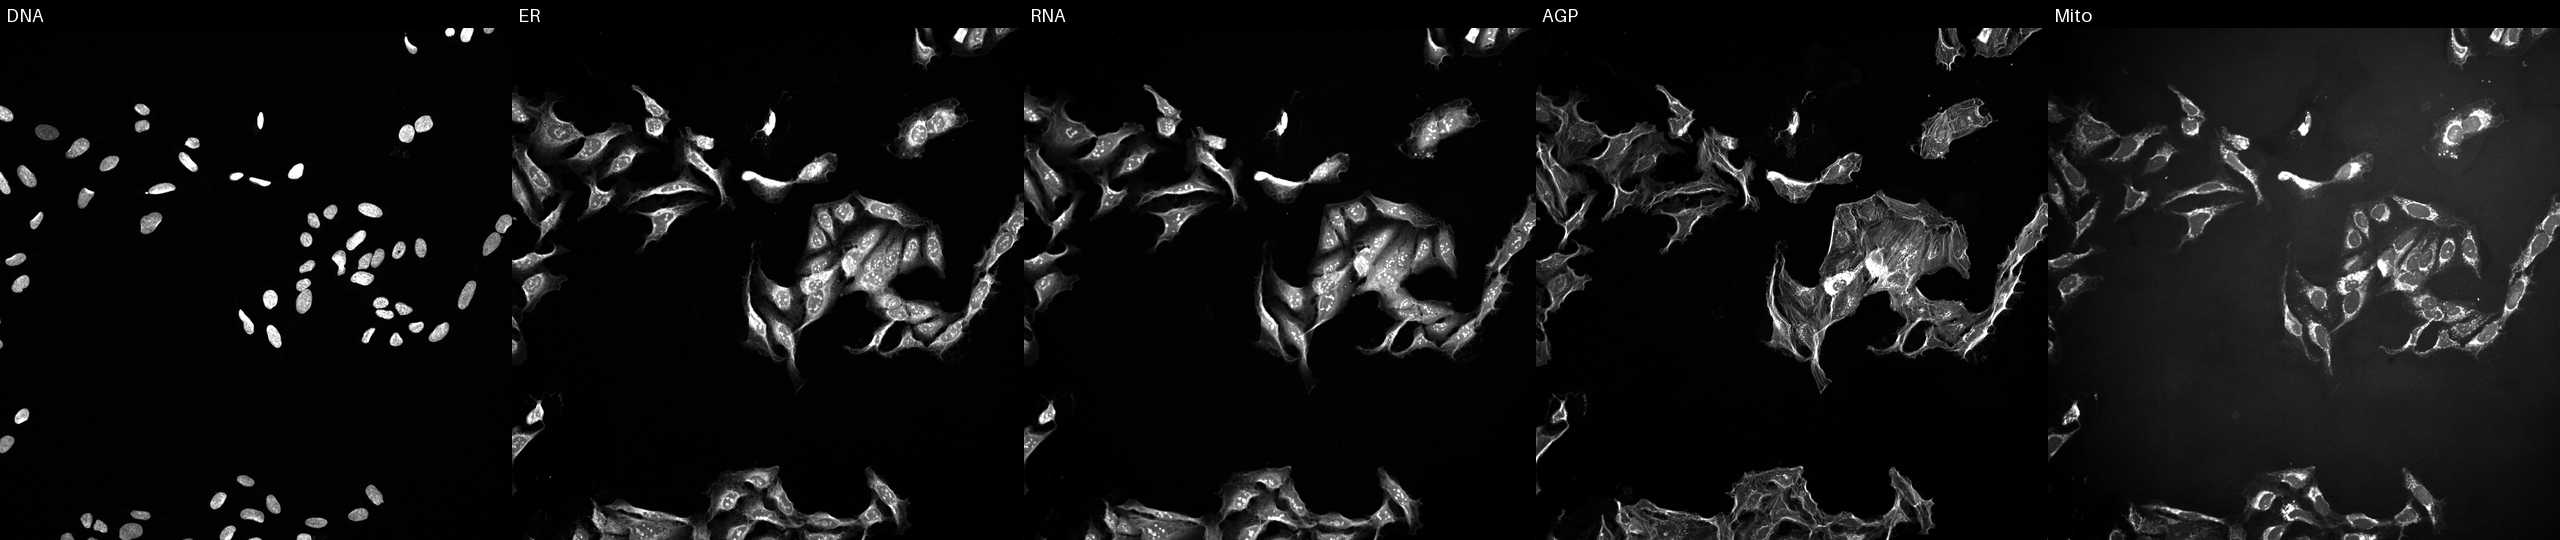
This image strip shows the five Cell Painting channels for a single field of U2OS cells treated with a small-molecule compound (InChIKey ZESFDAKNYJQYKO-UHFFFAOYSA-N) (JUMP id JCP2022_112828). The five panels, left to right, show Hoechst 33342, concanavalin A, SYTO 14, phalloidin and WGA, MitoTracker.